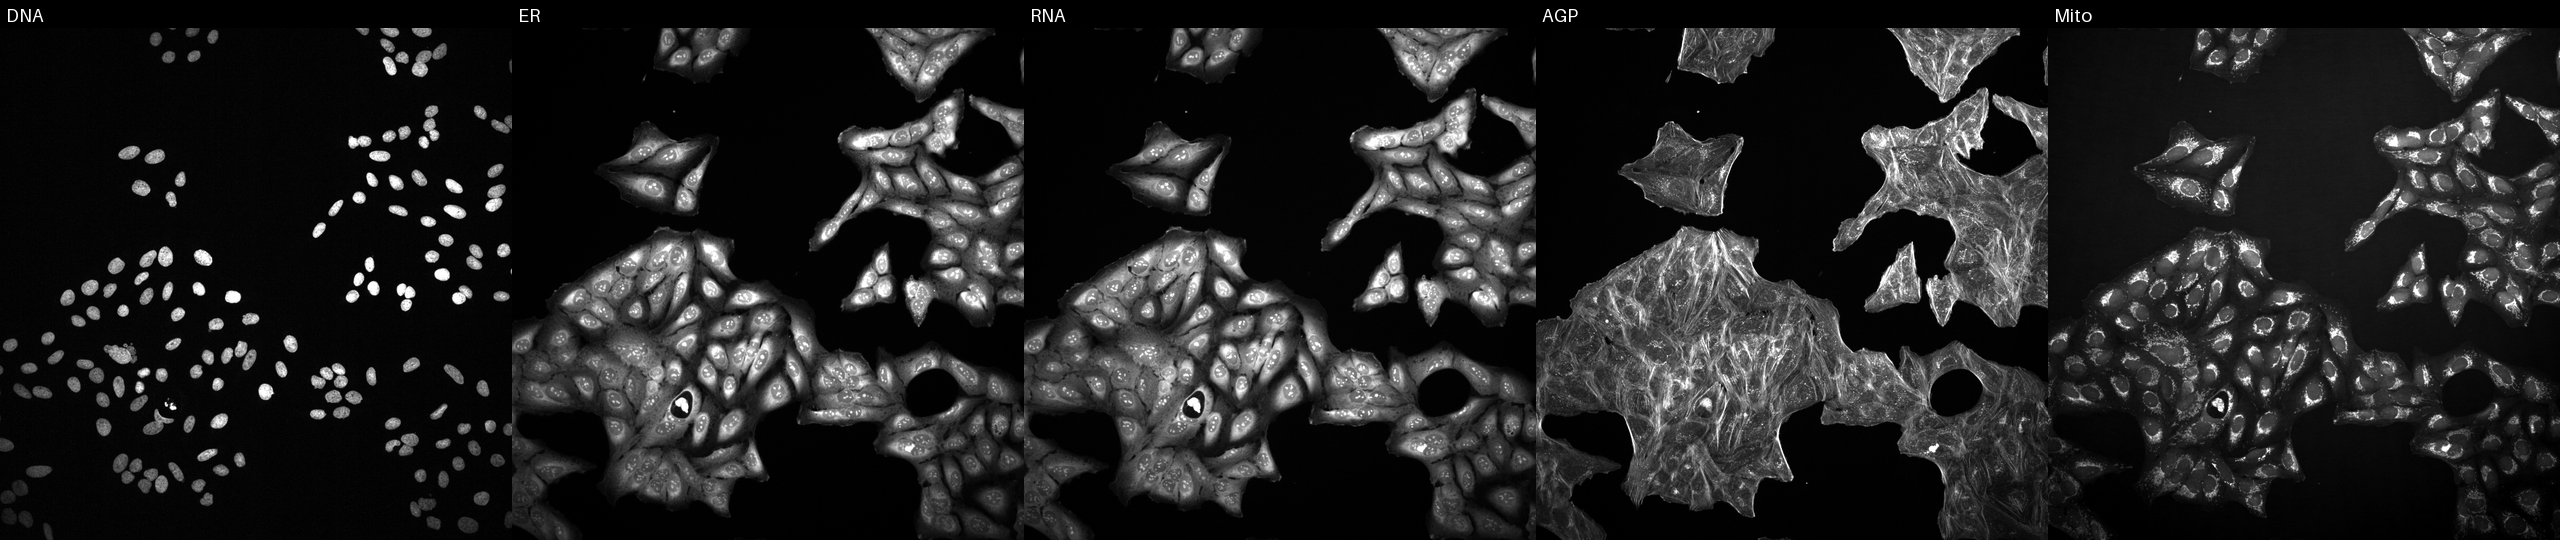
This image strip shows the five Cell Painting channels for a single field of U2OS cells treated with a small-molecule compound (InChIKey VDQLKIBLTMPAHI-UHFFFAOYSA-N) (JUMP id JCP2022_093289). Panels show, left to right, DNA, ER, RNA, AGP, and Mito.